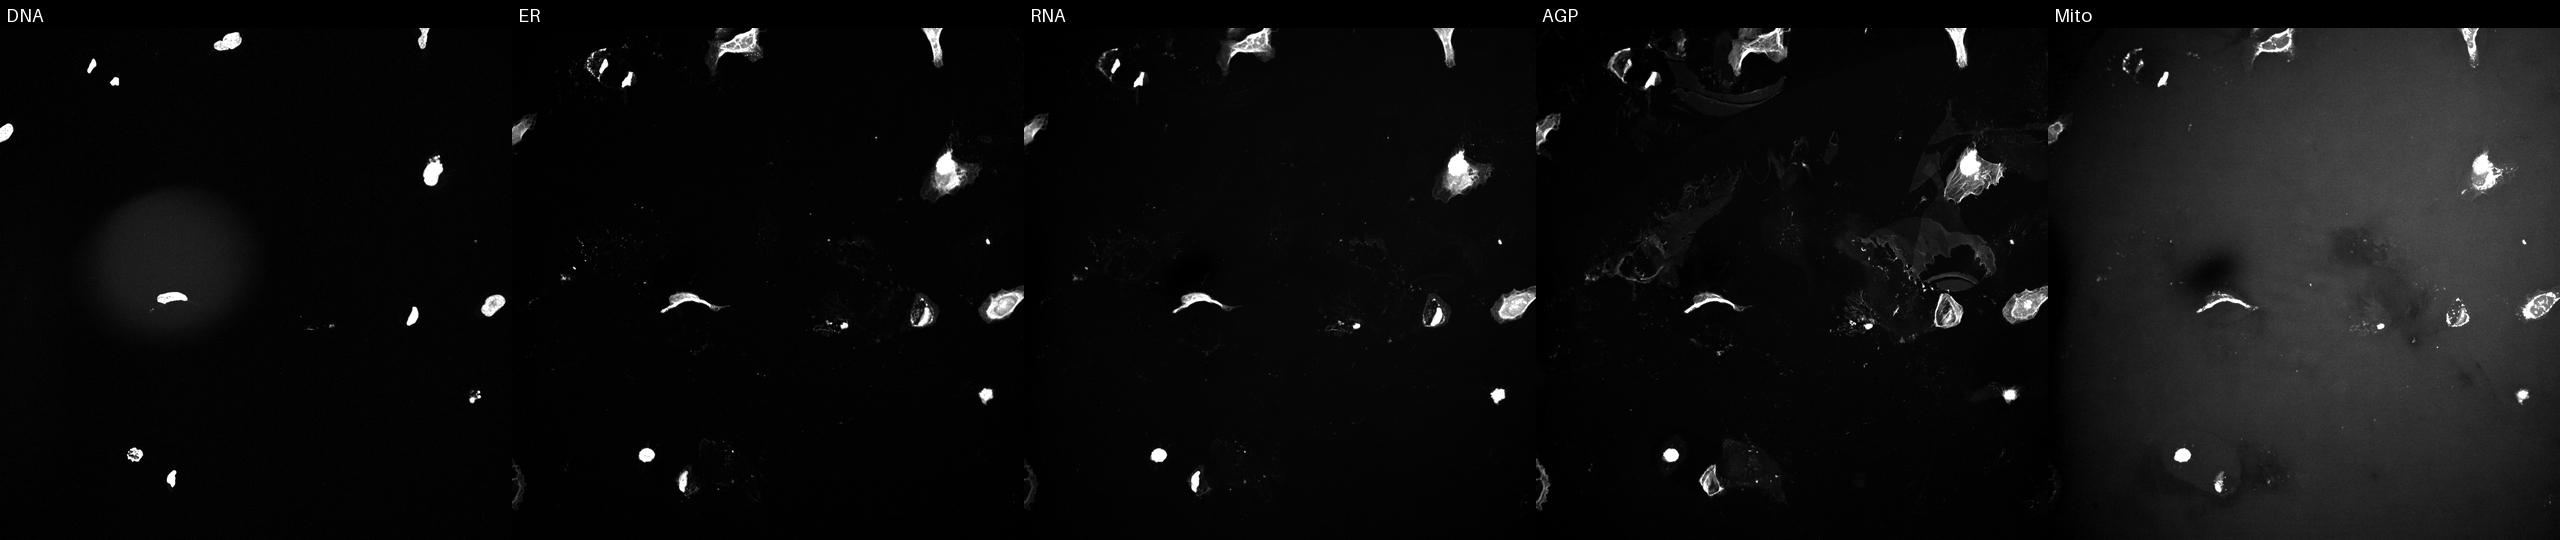
JUMP Cell Painting — TARGET2 plate. U2OS cells exposed to a small-molecule compound (InChIKey AYCPARAPKDAOEN-UHFFFAOYSA-N) (JUMP id JCP2022_004587). The five panels, left to right, show DNA, ER, RNA, AGP, and Mito.